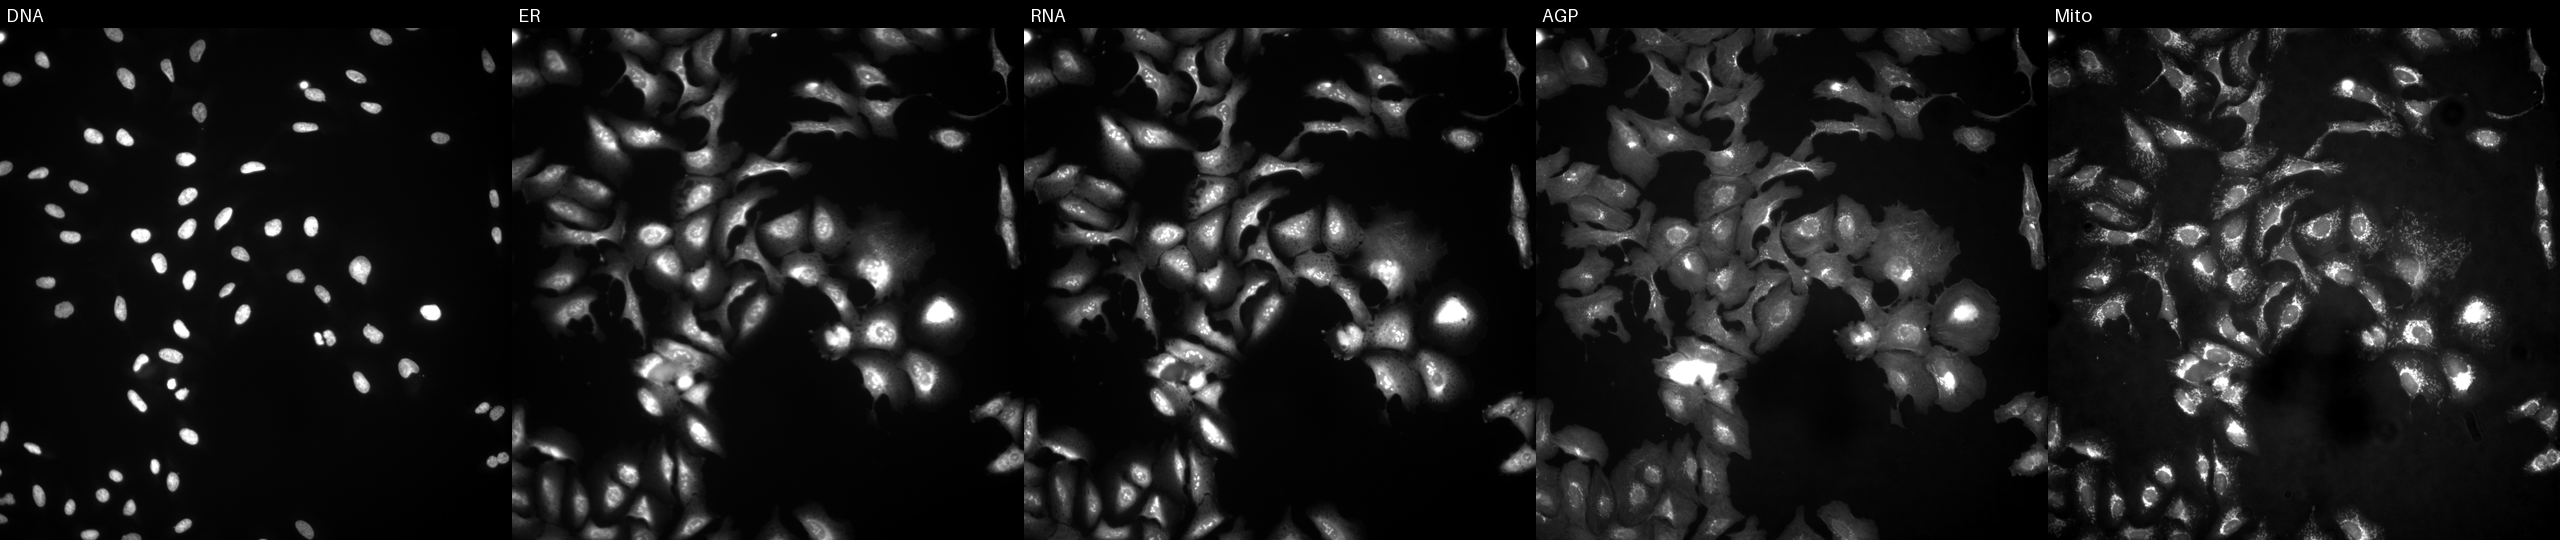
Five-channel Cell Painting image of U2OS cells transduced with a failed ORF construct (JUMP BAD CONSTRUCT marker). Panels show, left to right, Hoechst 33342, concanavalin A, SYTO 14, phalloidin and WGA, MitoTracker.